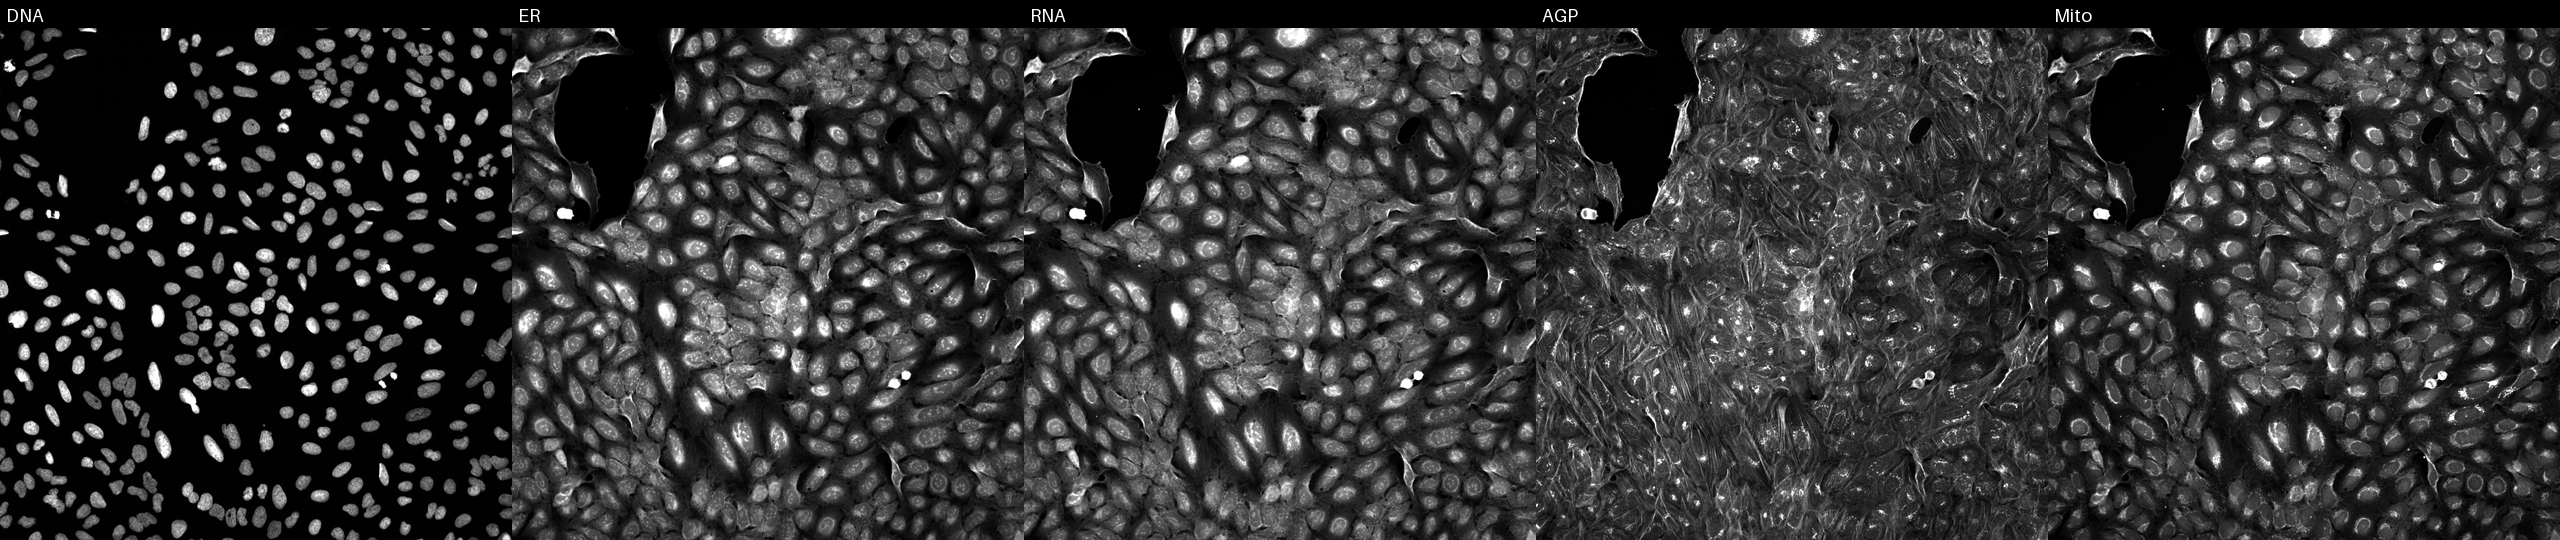
The five panels, left to right, show Hoechst 33342, concanavalin A, SYTO 14, phalloidin and WGA, MitoTracker. U2OS osteosarcoma cells exposed to a small-molecule compound. Cell Painting assay, JUMP-CP dataset. Source 5, plate APTJUM105, well P14.